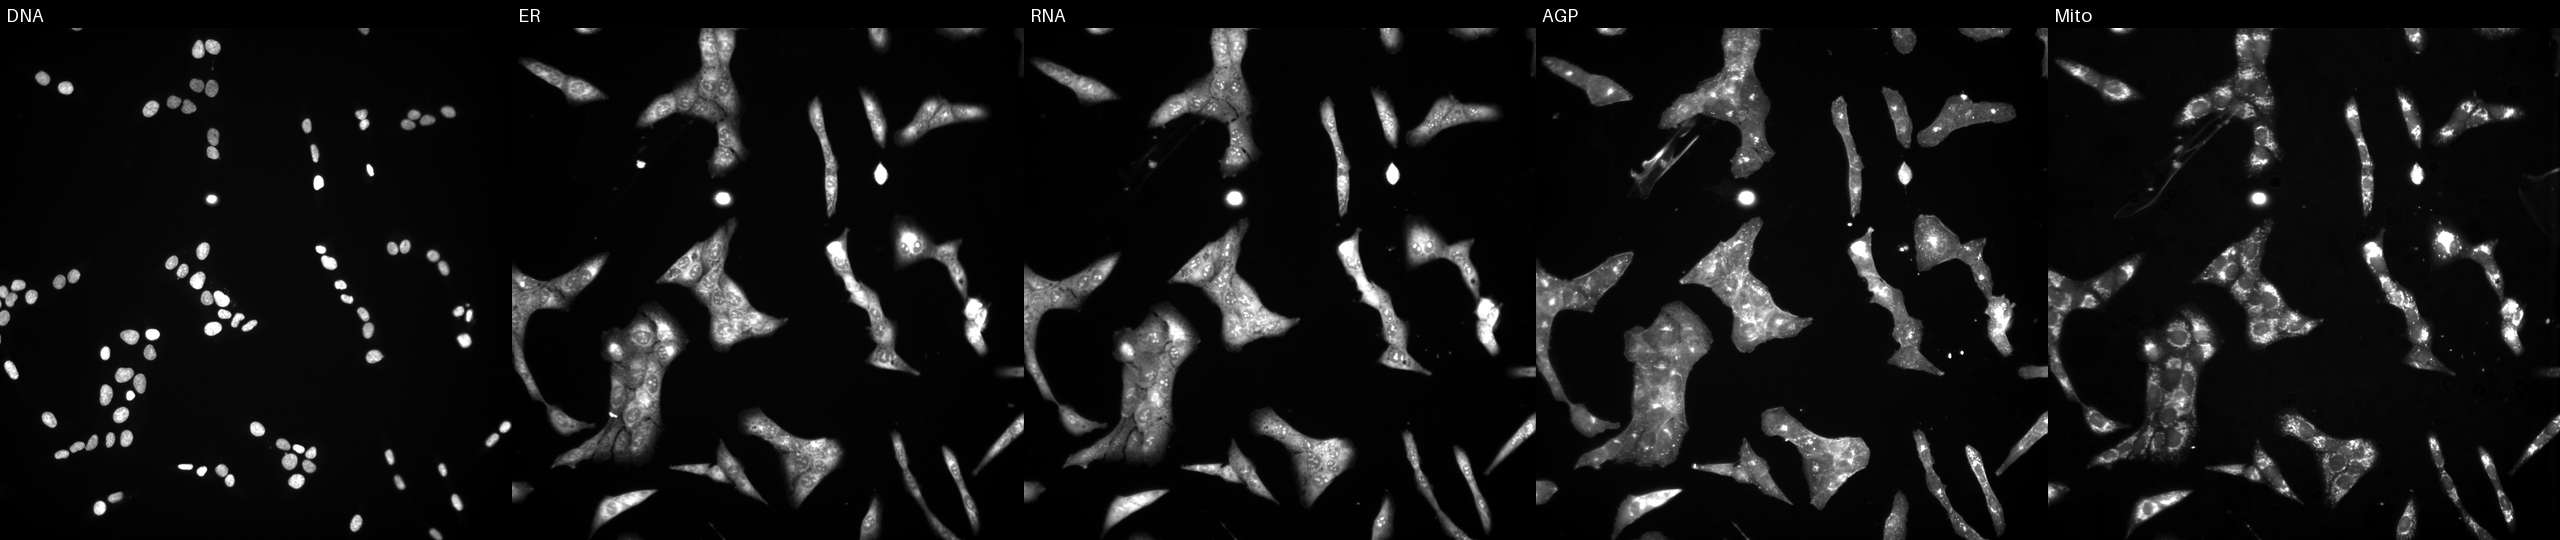
This image strip shows the five Cell Painting channels for a single field of U2OS cells exposed to a small-molecule compound (InChIKey VHHVPDKNKPNKHY-UHFFFAOYSA-N) [SMILES: CC(C)C1c2ccc(F)cc2CCC1(CCN(C)CCCc1nc2ccccc2[nH]1)OC(=O)C1CC1] (JUMP id JCP2022_093956). Channels (left→right): DNA, ER, RNA, AGP, and Mito.